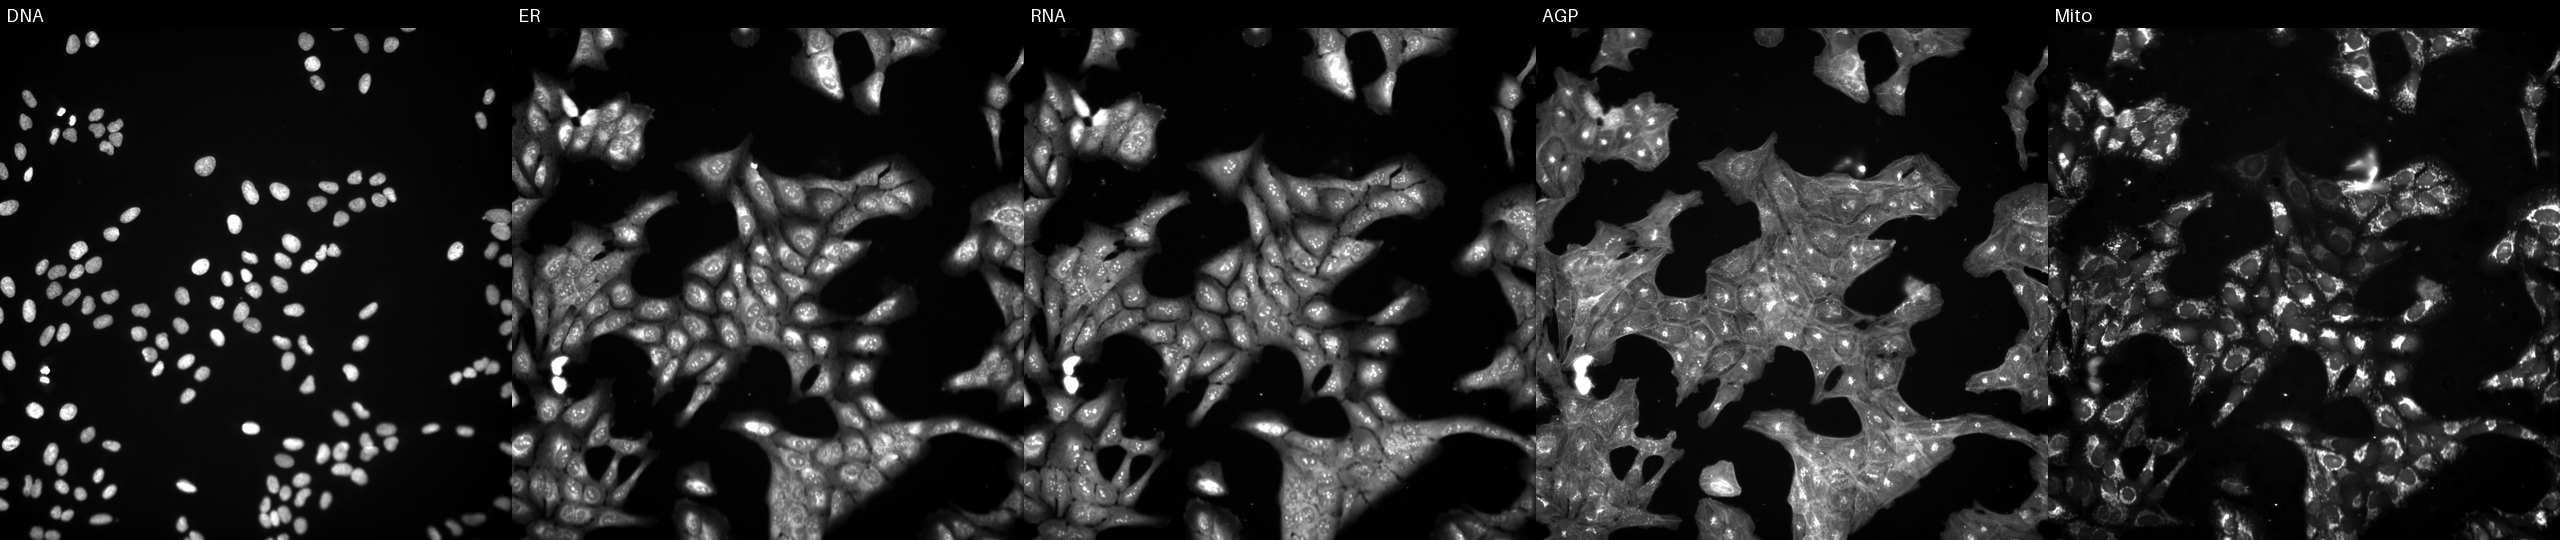
Five-channel Cell Painting image of U2OS cells exposed to a small-molecule compound (InChIKey HABCUEXJOHGRQG-UHFFFAOYSA-N) [SMILES: N#Cc1ccc(-n2nnc3ccccc32)cc1C#N]. The five panels, left to right, show DNA (nuclei); ER (endoplasmic reticulum); RNA (nucleoli and cytoplasmic RNA); AGP (actin cytoskeleton, Golgi, and plasma membrane); Mito (mitochondria). Source 3, plate BR5867a3, well P05.